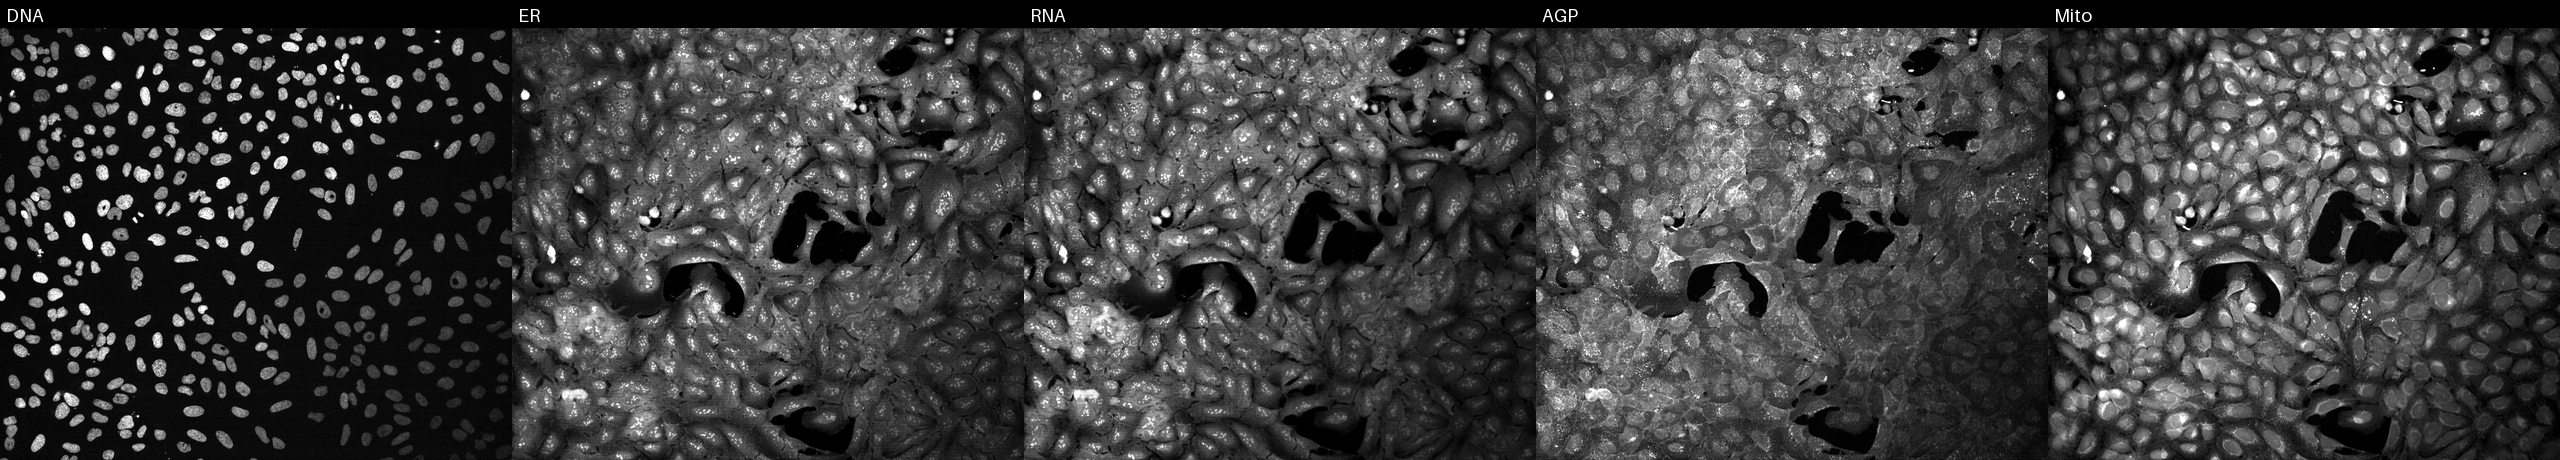
High-content fluorescence microscopy (Cell Painting). Cell line: U2OS. Perturbation: following CRISPR knockout of SLC2A5. From left to right: Hoechst 33342, concanavalin A, SYTO 14, phalloidin and WGA, MitoTracker.